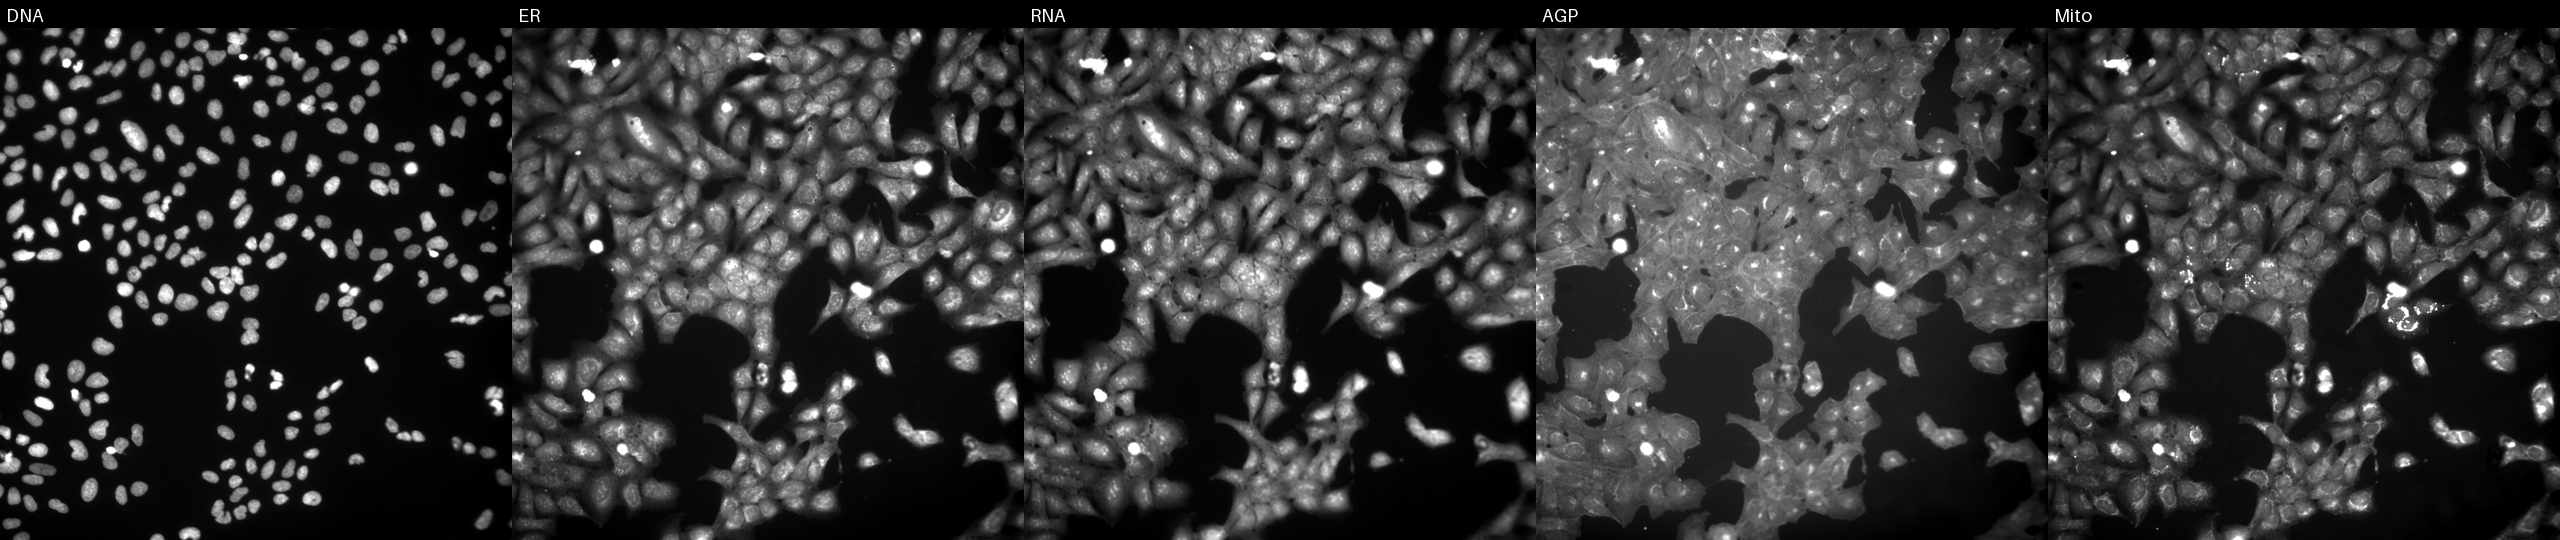
Five-channel Cell Painting image of U2OS cells exposed to the positive-control compound NVS-PAK1-1 (JUMP id JCP2022_064022). Panels show, left to right, DNA (nuclei); ER (endoplasmic reticulum); RNA (nucleoli and cytoplasmic RNA); AGP (actin cytoskeleton, Golgi, and plasma membrane); Mito (mitochondria).